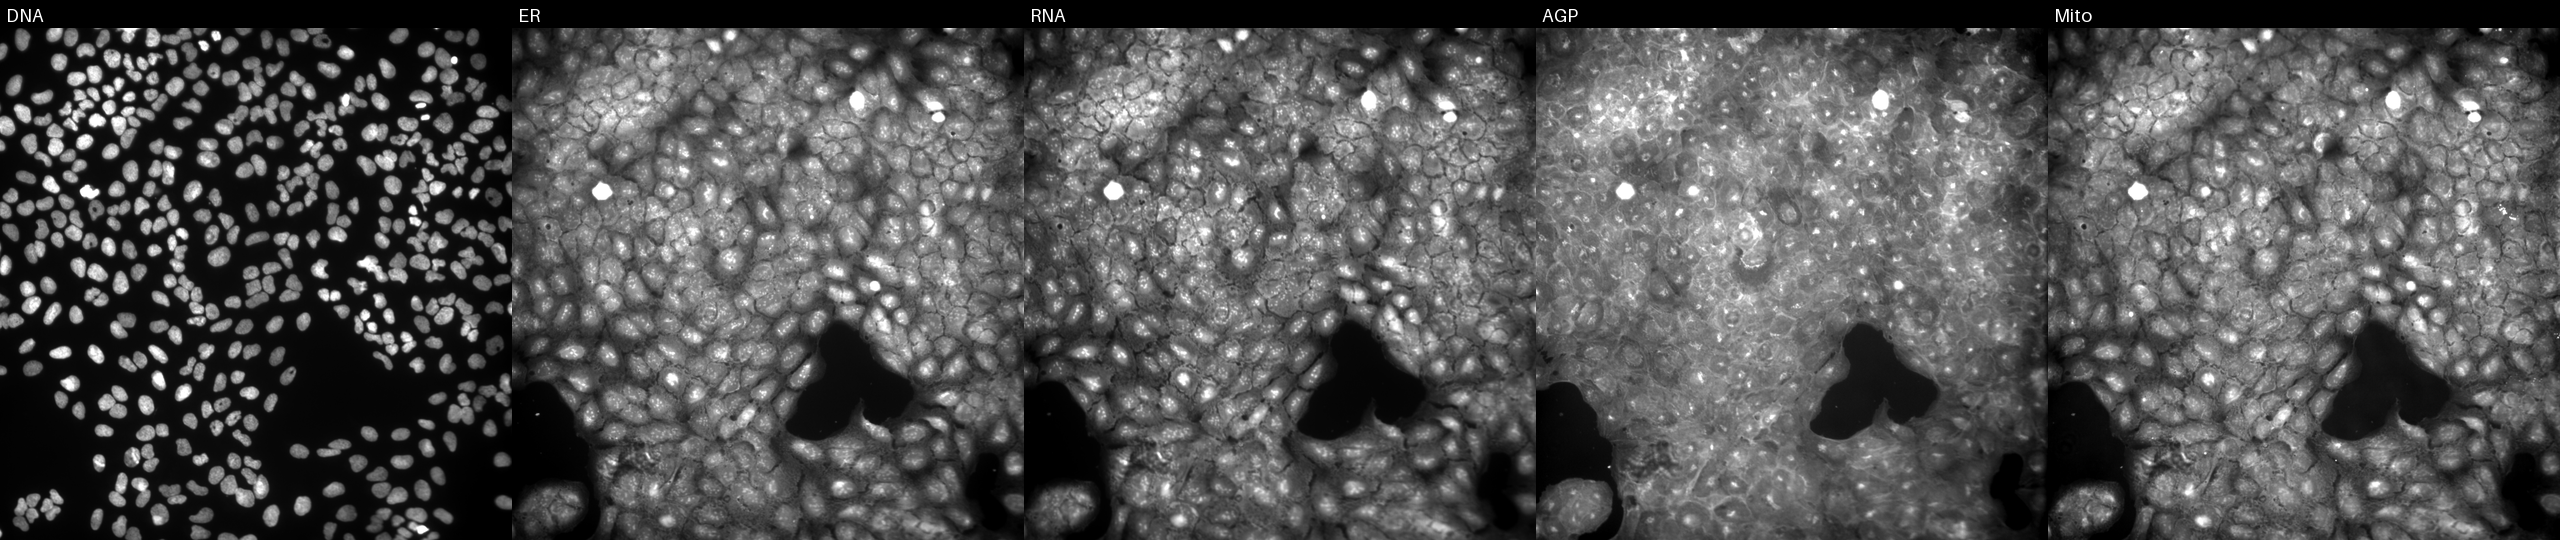
This image strip shows the five Cell Painting channels for a single field of U2OS cells perturbed with a small-molecule compound (InChIKey MBNOAKGBPVYRQX-UHFFFAOYSA-N) (JUMP id JCP2022_053071). Panels show, left to right, DNA, ER, RNA, AGP, and Mito.